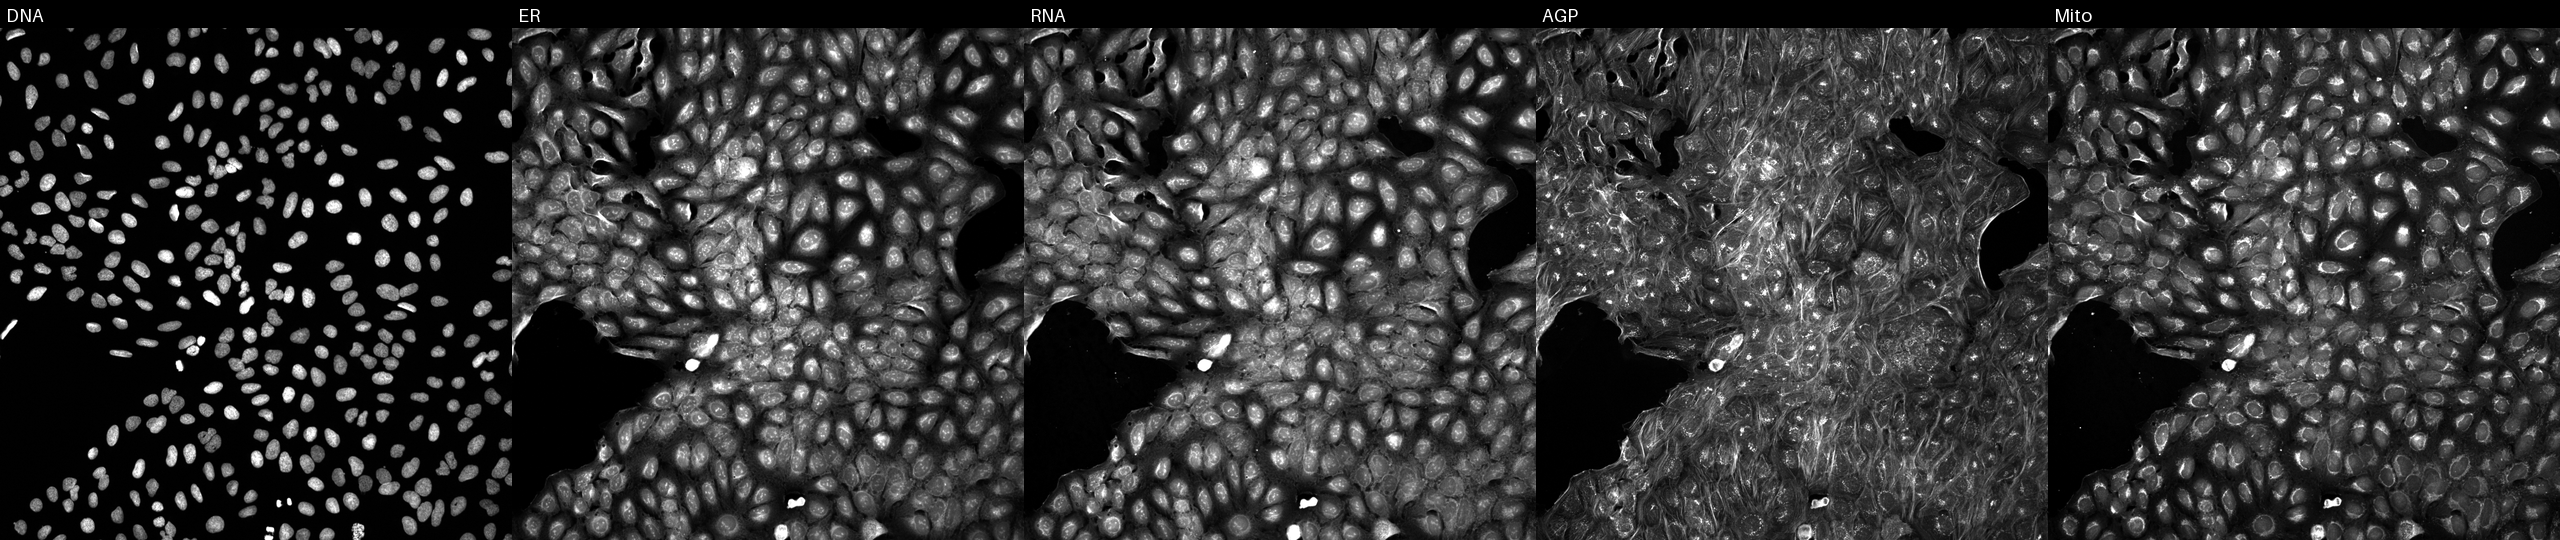
U2OS cells, Cell Painting assay, perturbed with a small-molecule compound (InChIKey LQCDYBHDTGCNHN-UHFFFAOYSA-N). The five panels, left to right, show DNA (nuclei); ER (endoplasmic reticulum); RNA (nucleoli and cytoplasmic RNA); AGP (actin cytoskeleton, Golgi, and plasma membrane); Mito (mitochondria). Each panel is percentile-stretched 16-bit fluorescence.